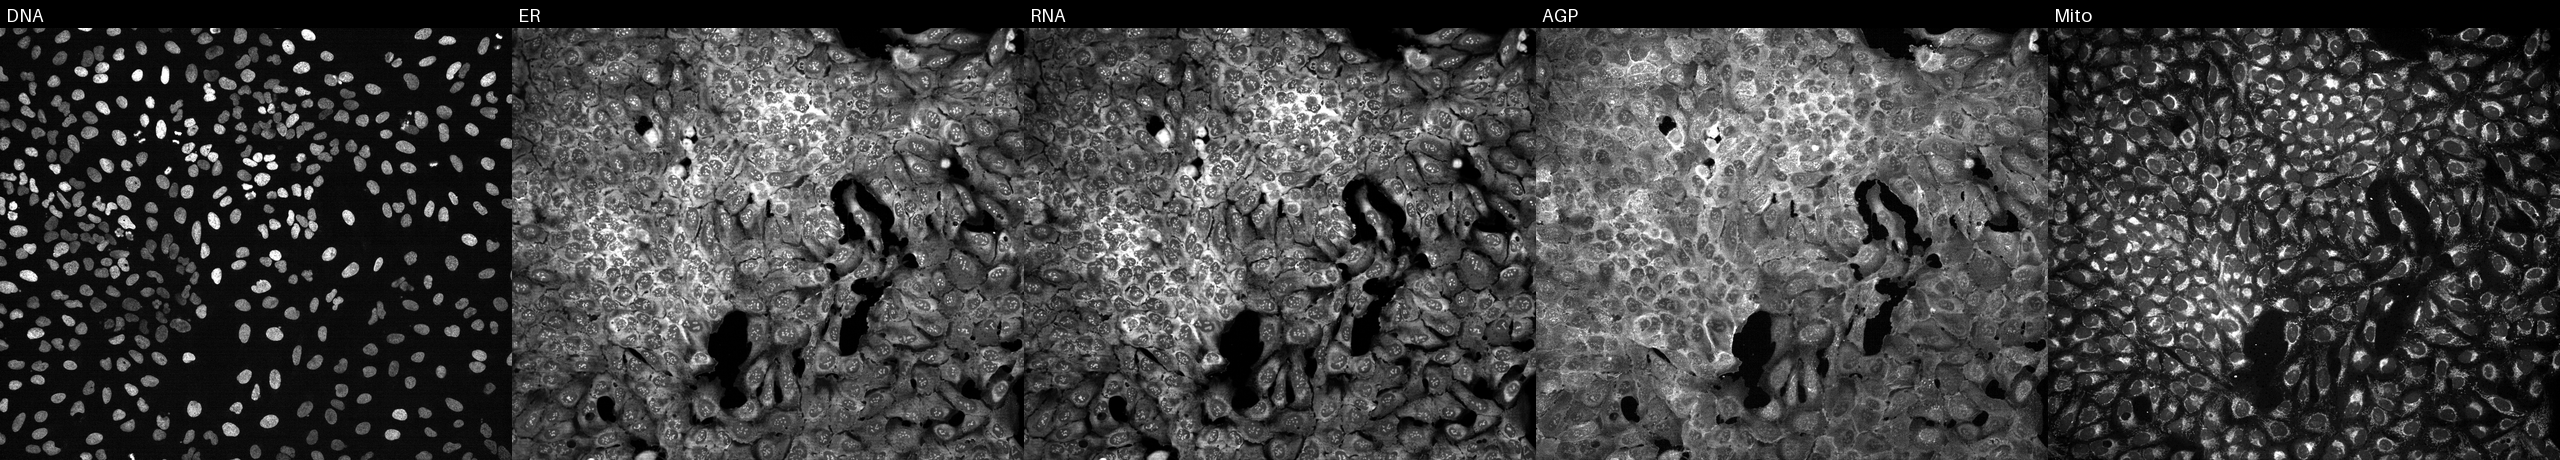
JUMP Cell Painting — CRISPR plate. U2OS cells CRISPR-edited to disrupt SLFN13. Panels show, left to right, Hoechst 33342, concanavalin A, SYTO 14, phalloidin and WGA, MitoTracker. Source 13, plate CP-CC9-R3-01, well I13.